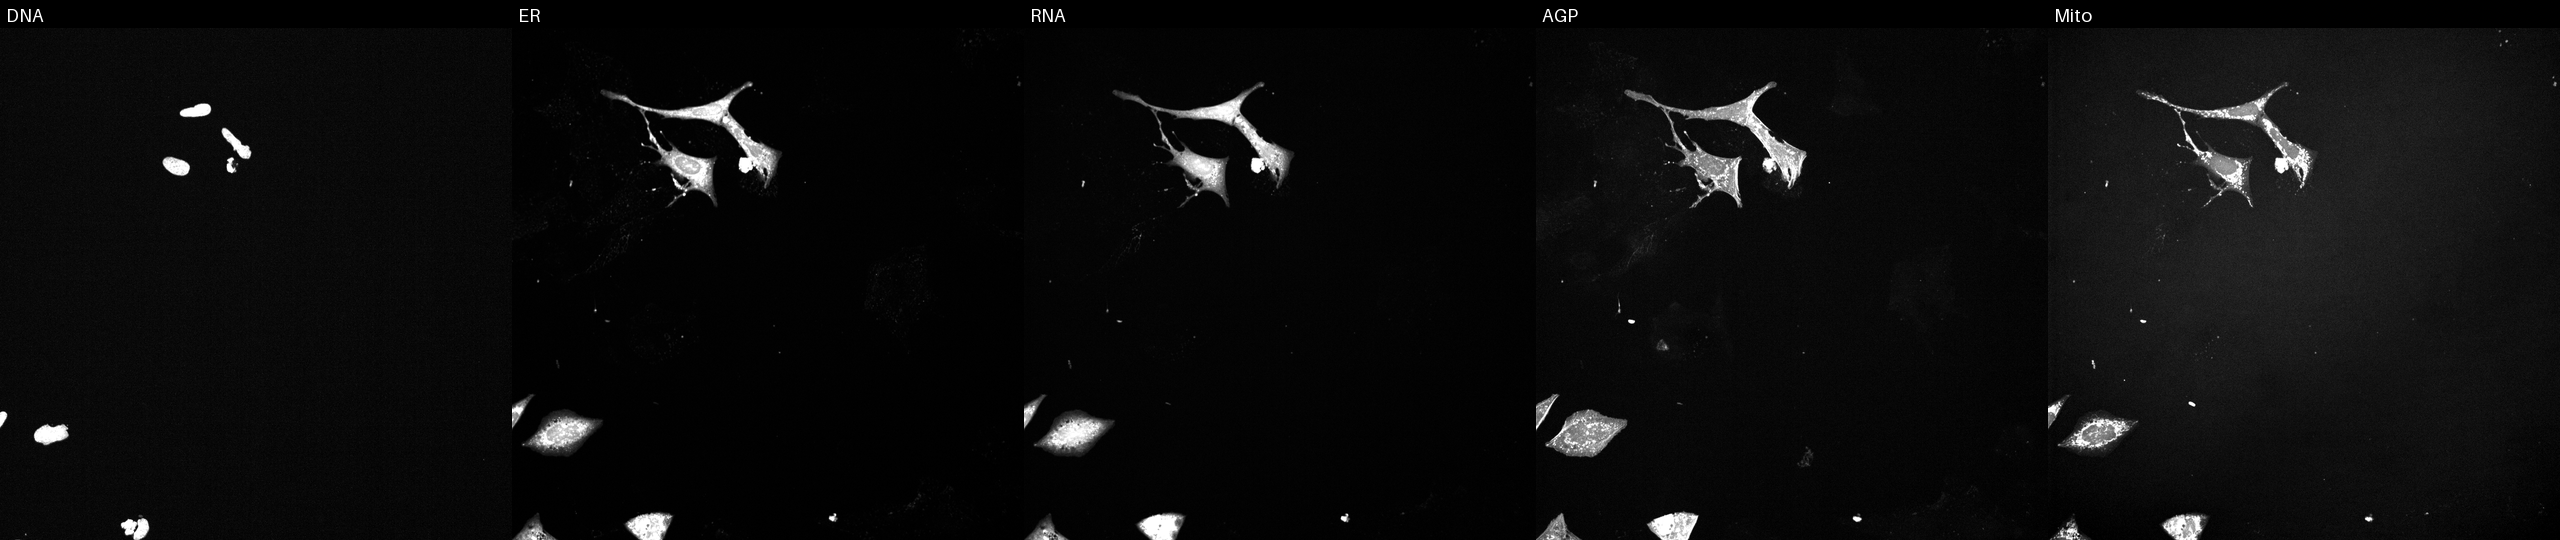
U2OS cells, Cell Painting assay, treated with a small-molecule compound (JUMP id JCP2022_054601). The five panels, left to right, show DNA, ER, RNA, AGP, and Mito. Each panel is percentile-stretched 16-bit fluorescence. Source 6, plate 110000293081, well C11.